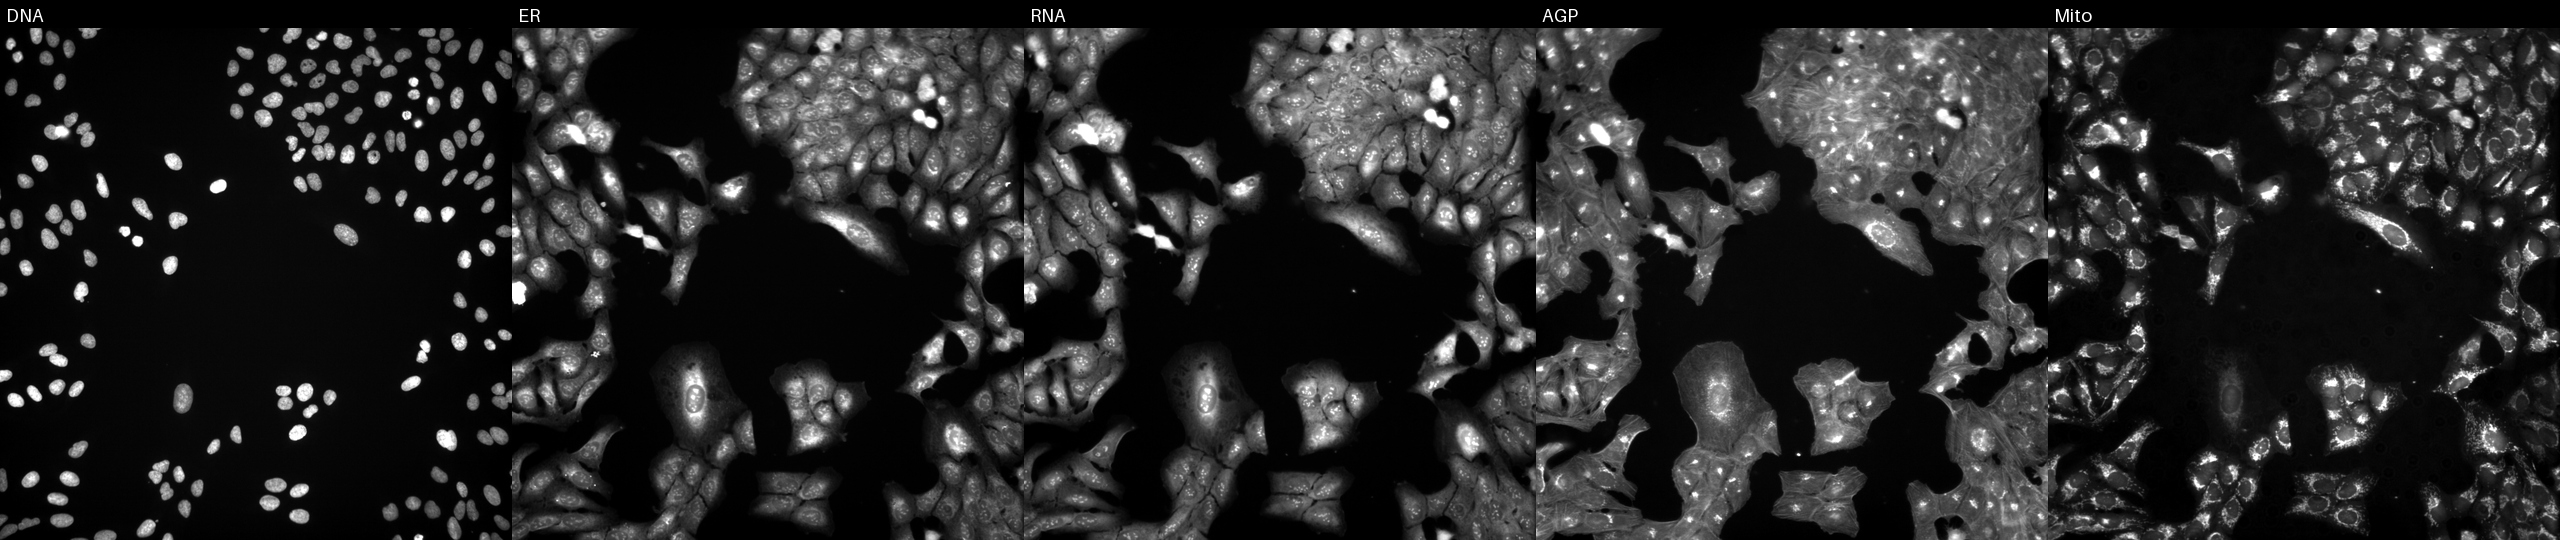
U2OS cells, Cell Painting assay, exposed to a small-molecule compound (JUMP id JCP2022_039503). From left to right: DNA (nuclei); ER (endoplasmic reticulum); RNA (nucleoli and cytoplasmic RNA); AGP (actin cytoskeleton, Golgi, and plasma membrane); Mito (mitochondria). Each panel is percentile-stretched 16-bit fluorescence.